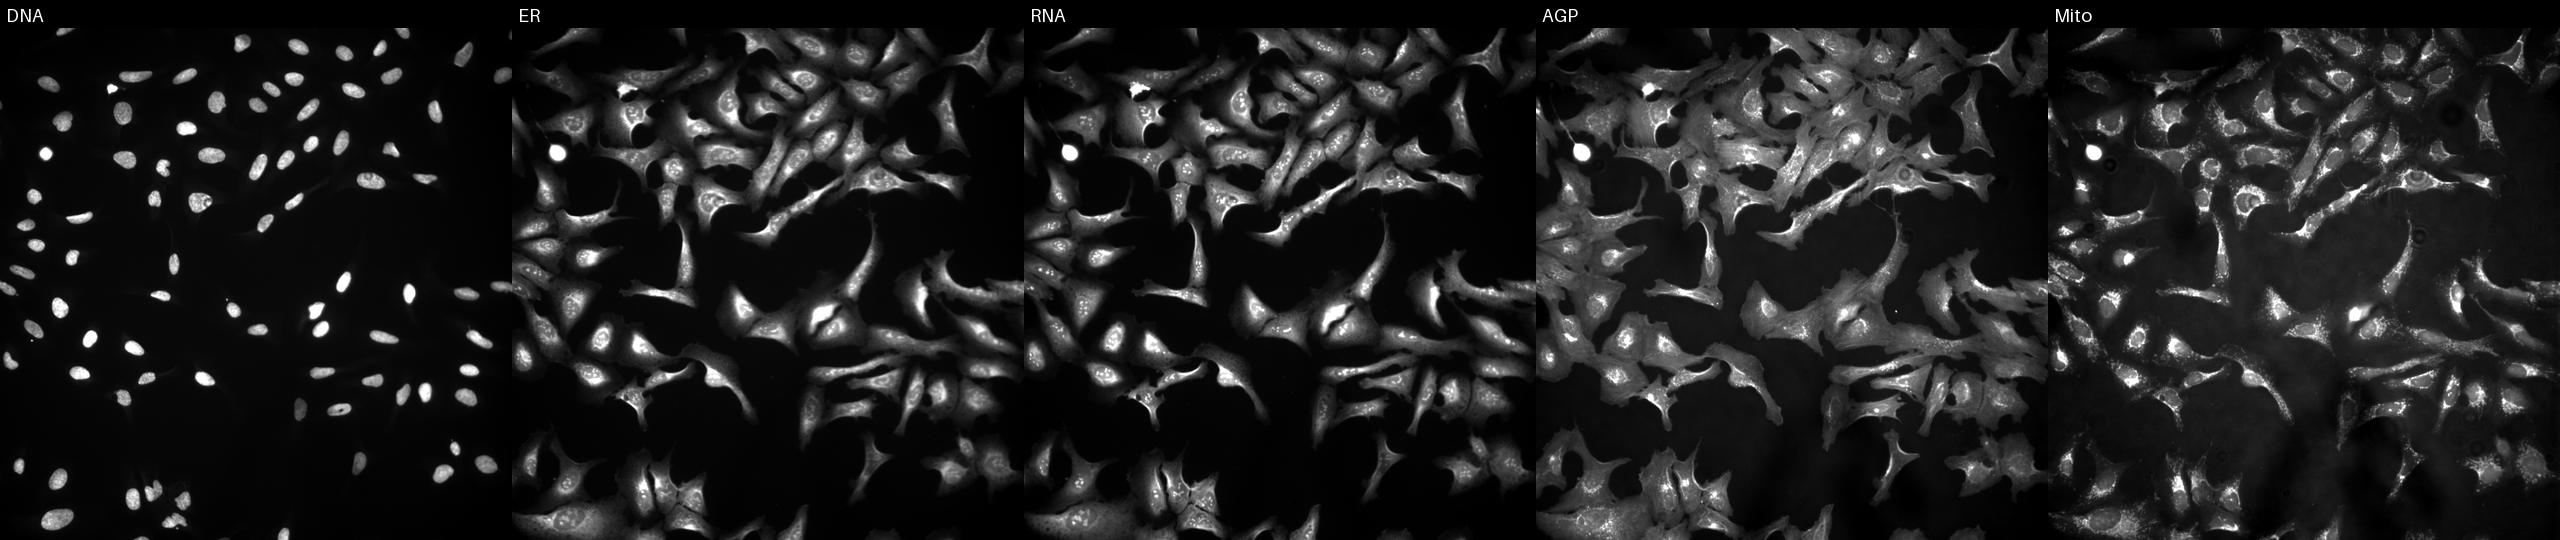
From left to right: DNA (nuclei); ER (endoplasmic reticulum); RNA (nucleoli and cytoplasmic RNA); AGP (actin cytoskeleton, Golgi, and plasma membrane); Mito (mitochondria). U2OS osteosarcoma cells overexpressing CT45A3 via ORF transduction. Cell Painting assay, JUMP-CP dataset. Source 4, plate BR00121543, well L18.